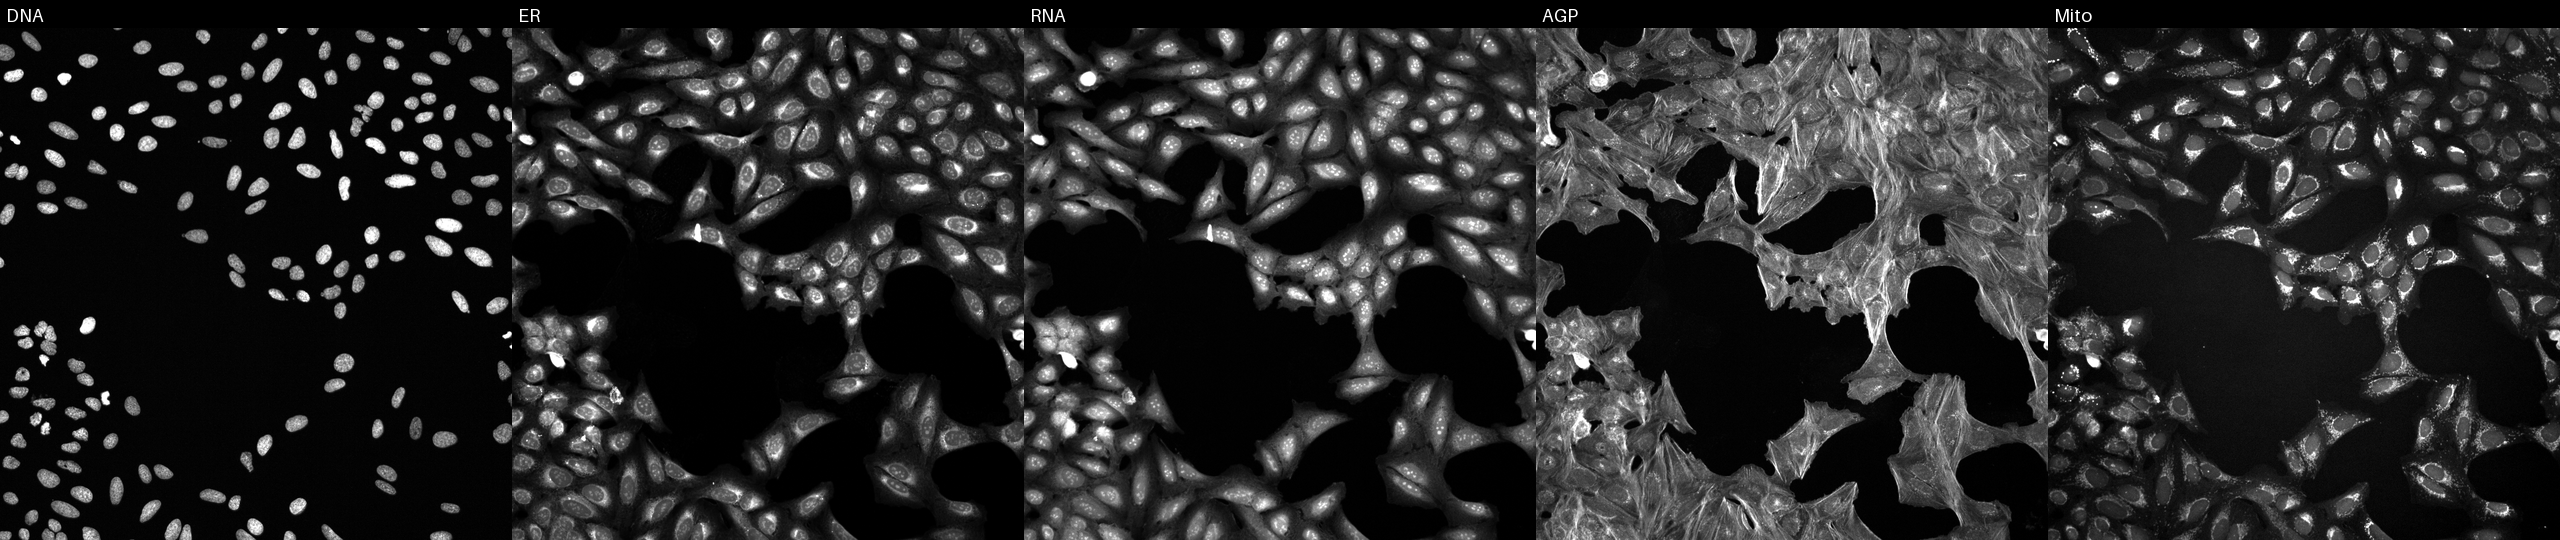
Five-channel Cell Painting image of U2OS cells exposed to a small-molecule compound (InChIKey QSUHAYAJZRZIAU-UHFFFAOYSA-N). The five panels, left to right, show DNA, ER, RNA, AGP, and Mito. Source 6, plate 110000293082, well A08.